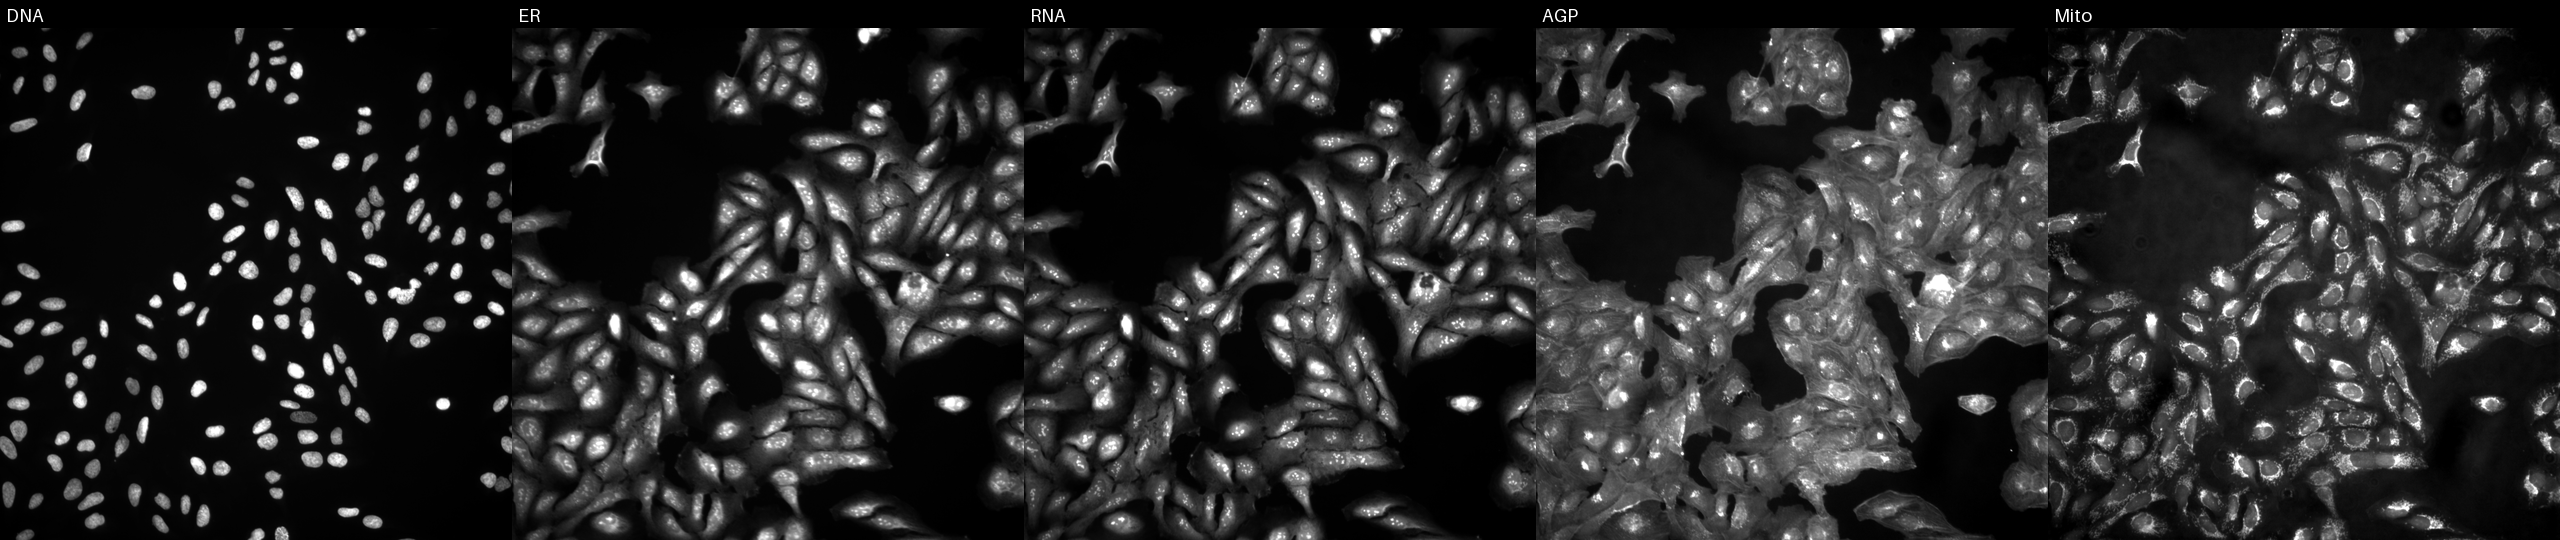
This image strip shows the five Cell Painting channels for a single field of U2OS cells in an empty control well (no perturbation) (JUMP id JCP2022_999999). Panels show, left to right, DNA (nuclei); ER (endoplasmic reticulum); RNA (nucleoli and cytoplasmic RNA); AGP (actin cytoskeleton, Golgi, and plasma membrane); Mito (mitochondria). Source 4, plate BR00123946, well L07.